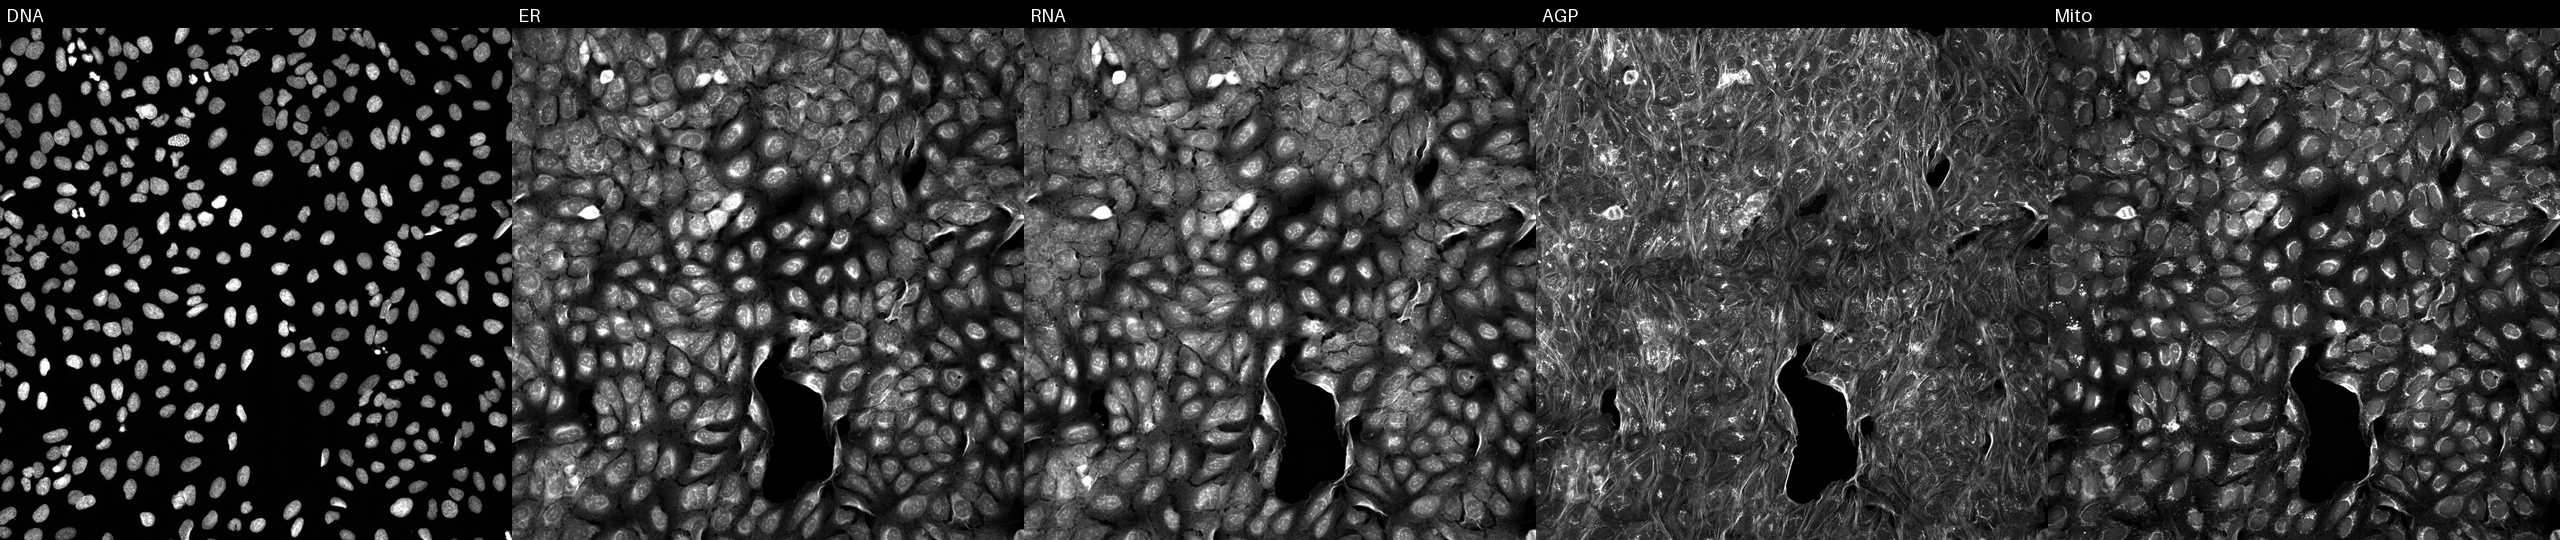
From left to right: DNA, ER, RNA, AGP, and Mito. U2OS osteosarcoma cells exposed to a small-molecule compound (InChIKey LLIFMNUXGDHTRO-UHFFFAOYSA-N). Cell Painting assay, JUMP-CP dataset.